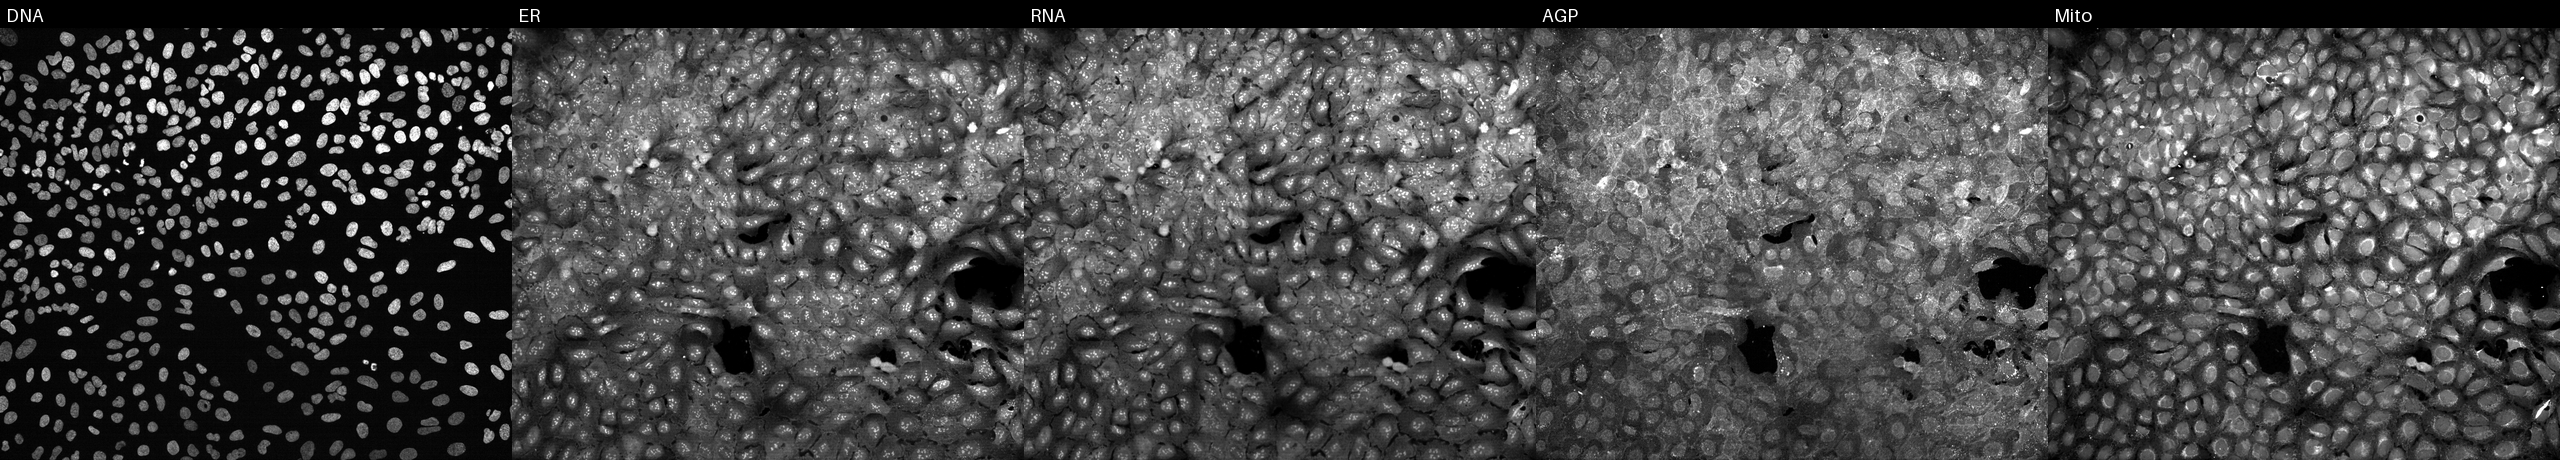
This image strip shows the five Cell Painting channels for a single field of U2OS cells exposed to DMSO alone as a negative control. Channels (left→right): DNA, ER, RNA, AGP, and Mito.